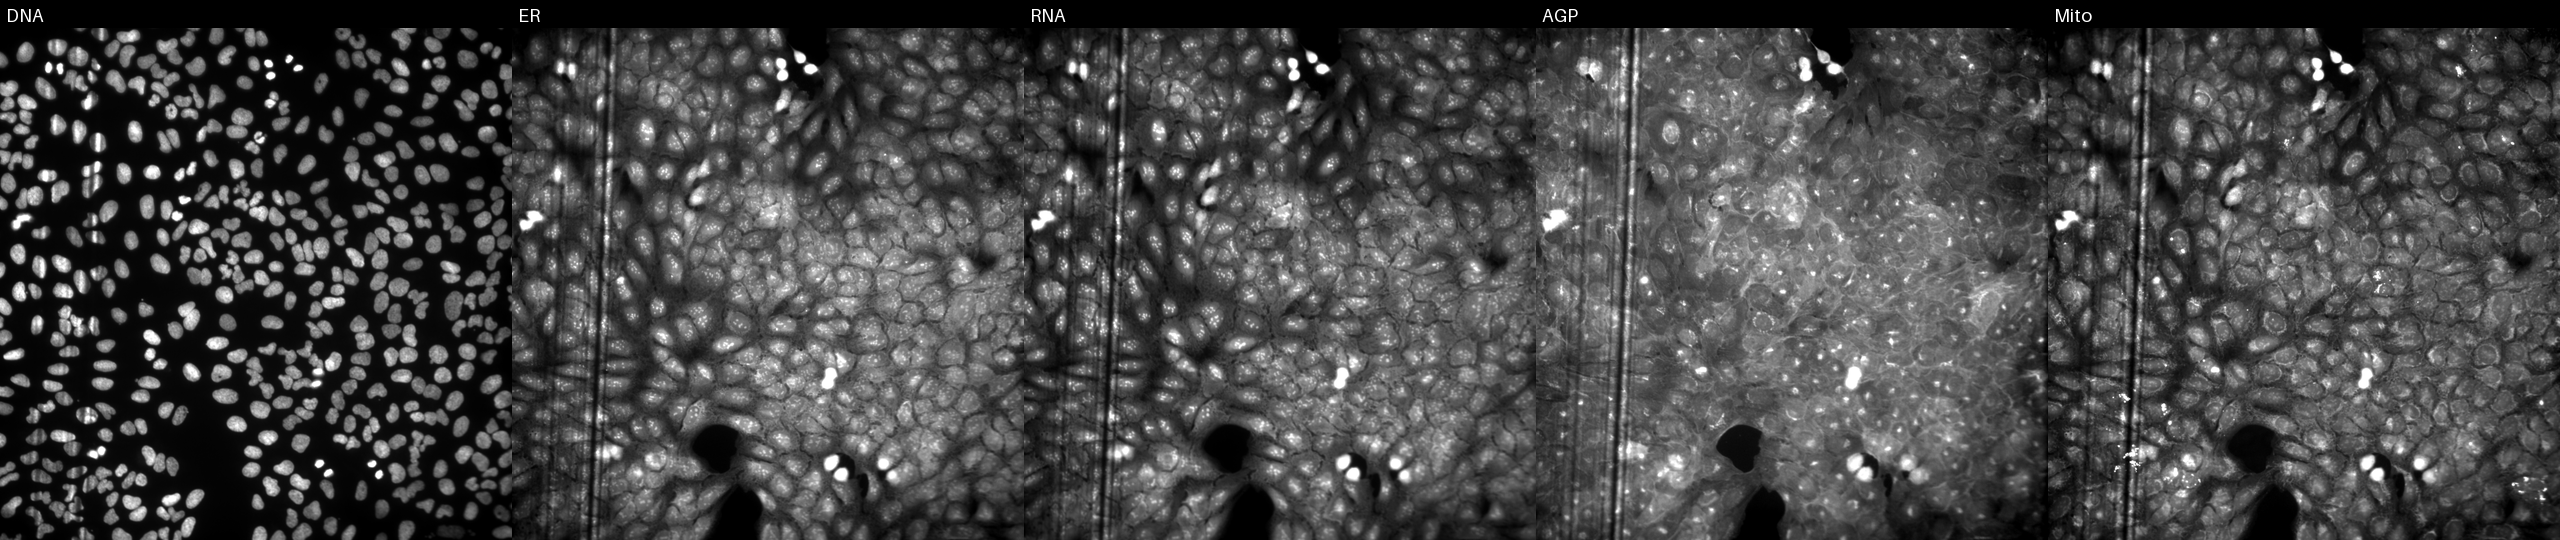
High-content fluorescence microscopy (Cell Painting). Cell line: U2OS. Perturbation: perturbed with a small-molecule compound (InChIKey AUBUDXABTUQHHL-UHFFFAOYSA-N). The five panels, left to right, show DNA (nuclei); ER (endoplasmic reticulum); RNA (nucleoli and cytoplasmic RNA); AGP (actin cytoskeleton, Golgi, and plasma membrane); Mito (mitochondria). Source 9, plate GR00003381, well Z32.